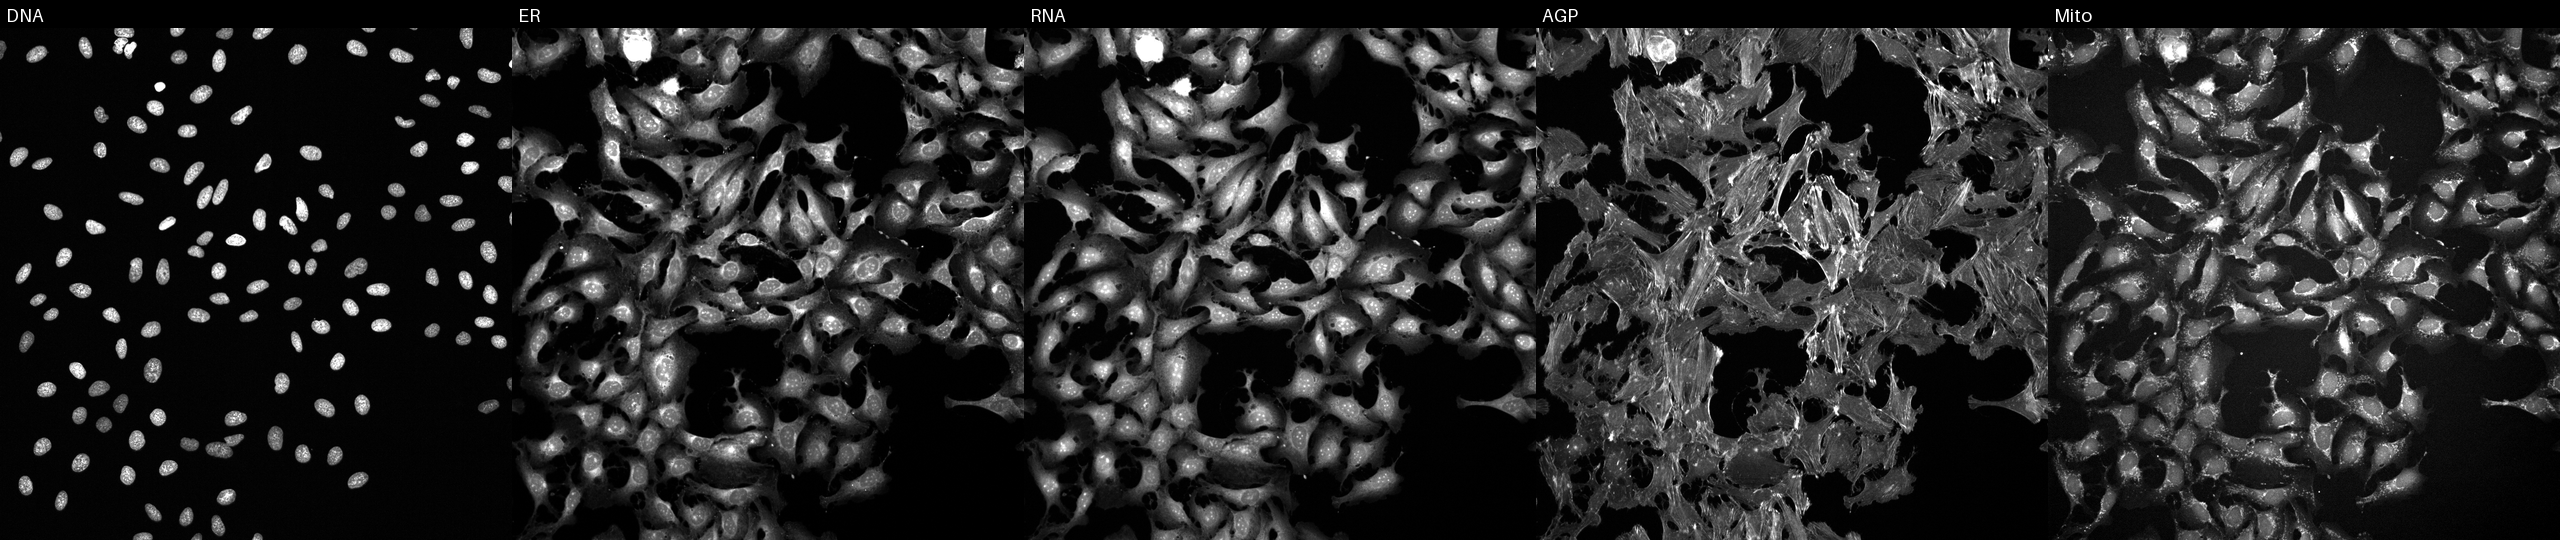
Panels show, left to right, DNA, ER, RNA, AGP, and Mito. U2OS osteosarcoma cells exposed to the positive-control compound FK-866. Cell Painting assay, JUMP-CP dataset.